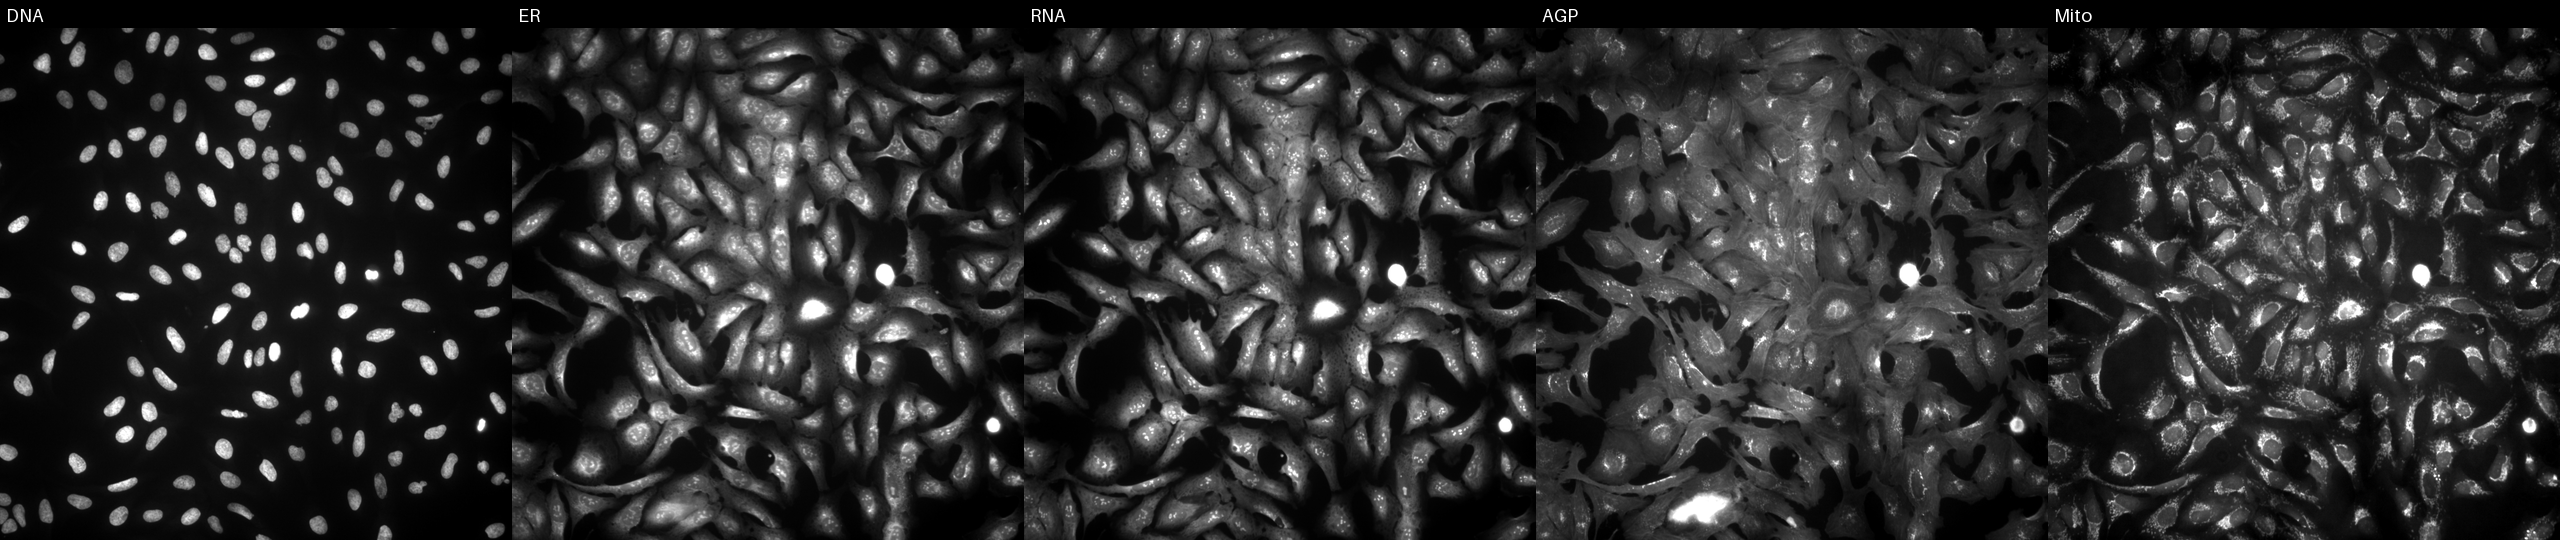
High-content fluorescence microscopy (Cell Painting). Cell line: U2OS. Perturbation: transduced with an ORF construct for LCA5. Panels show, left to right, Hoechst 33342, concanavalin A, SYTO 14, phalloidin and WGA, MitoTracker.